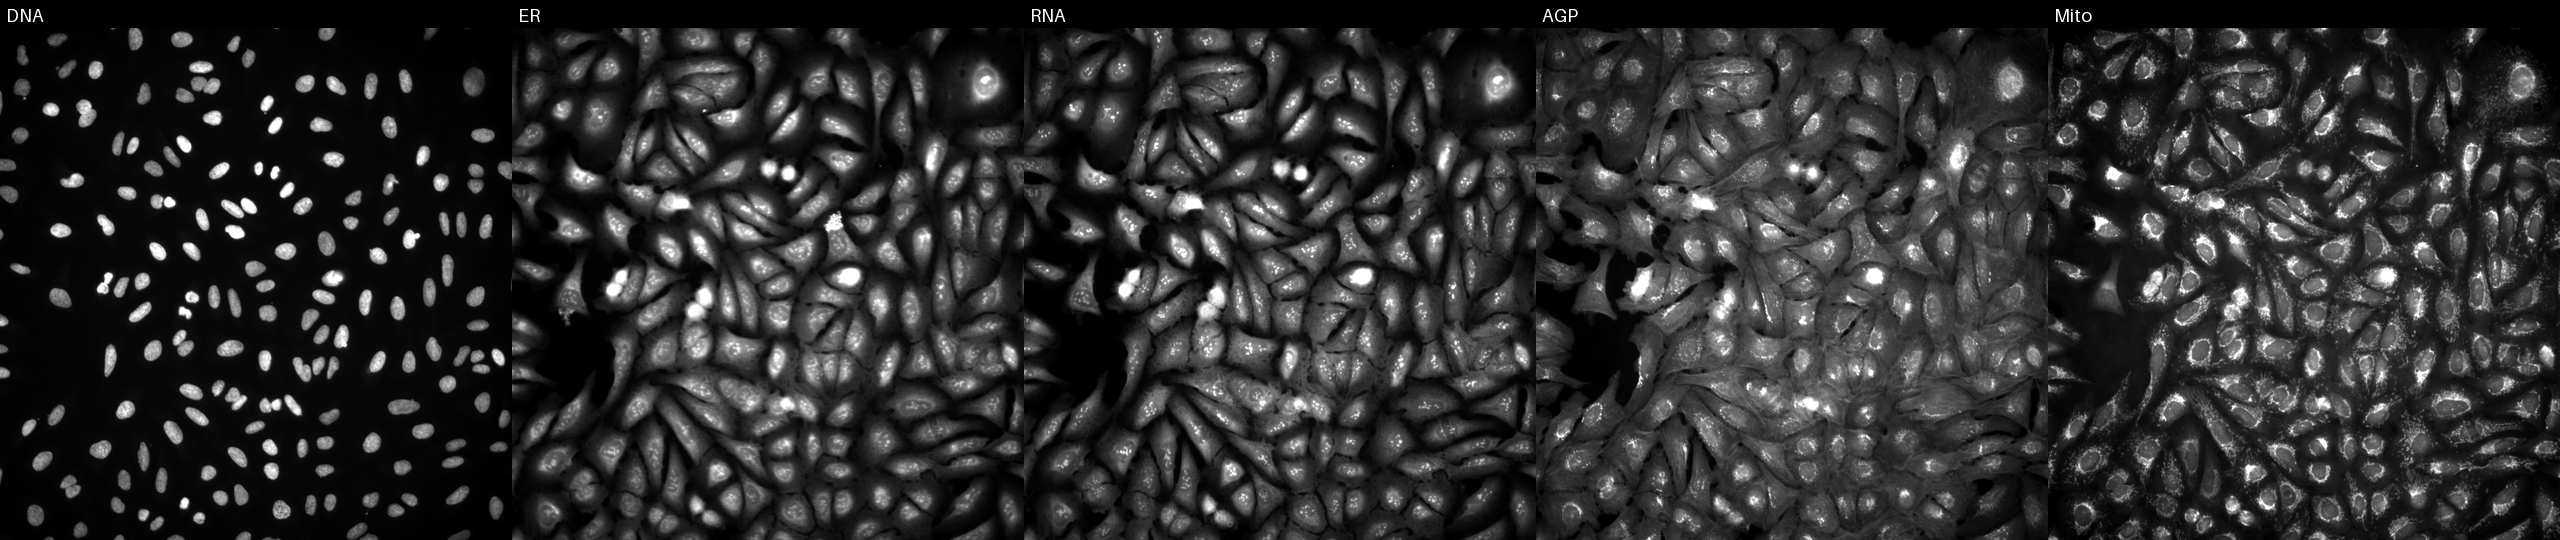
High-content fluorescence microscopy (Cell Painting). Cell line: U2OS. Perturbation: transduced with an ORF construct for GTF2H5. From left to right: DNA (nuclei); ER (endoplasmic reticulum); RNA (nucleoli and cytoplasmic RNA); AGP (actin cytoskeleton, Golgi, and plasma membrane); Mito (mitochondria). Source 4, plate BR00124787, well A08.